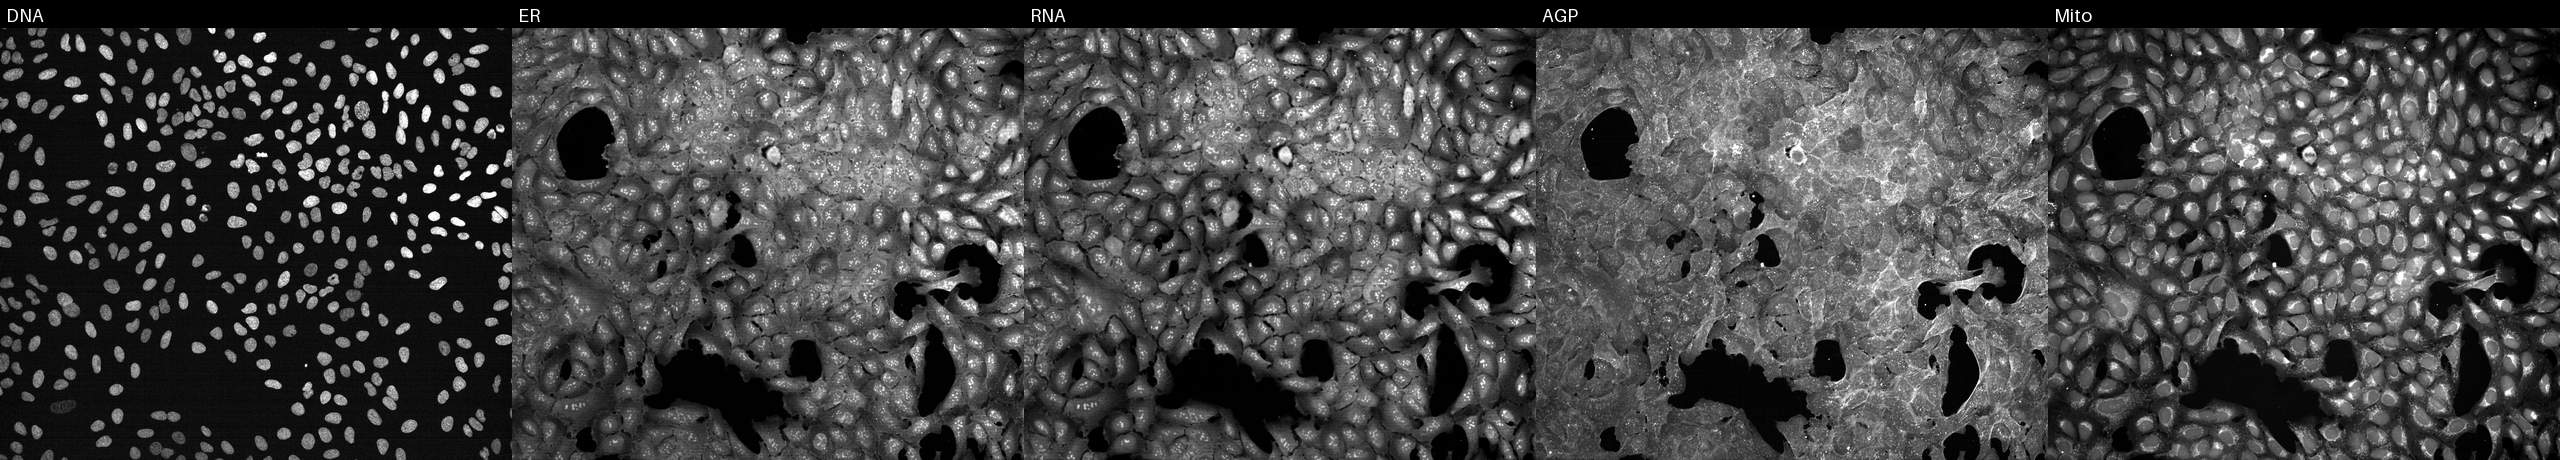
Panels show, left to right, DNA, ER, RNA, AGP, and Mito. U2OS osteosarcoma cells exposed to DMSO alone as a negative control (JUMP id JCP2022_033924). Cell Painting assay, JUMP-CP dataset.